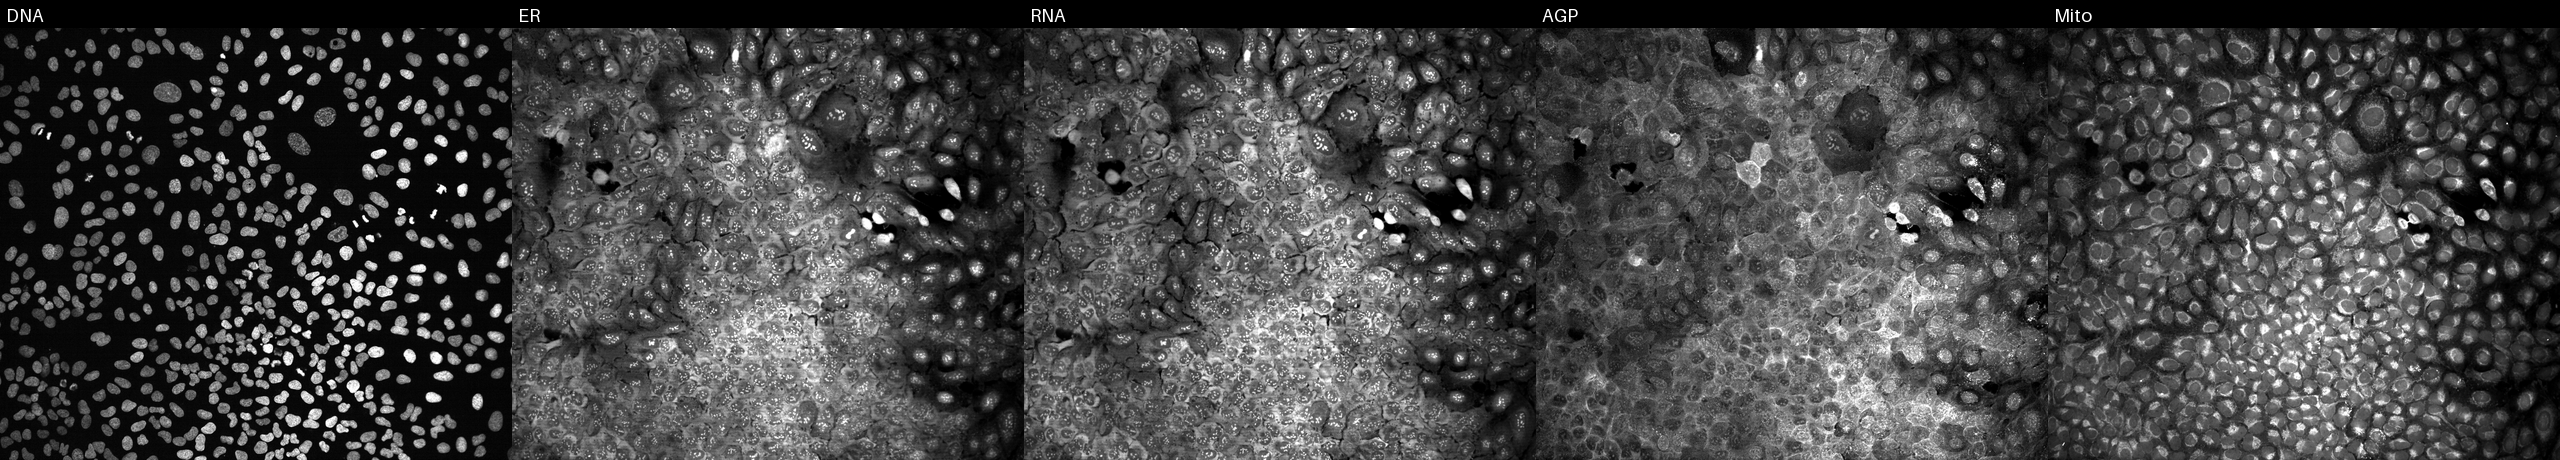
U2OS cells, Cell Painting assay, with no CRISPR guide (negative control) (JUMP id JCP2022_800001). Channels (left→right): DNA, ER, RNA, AGP, and Mito. Each panel is percentile-stretched 16-bit fluorescence.